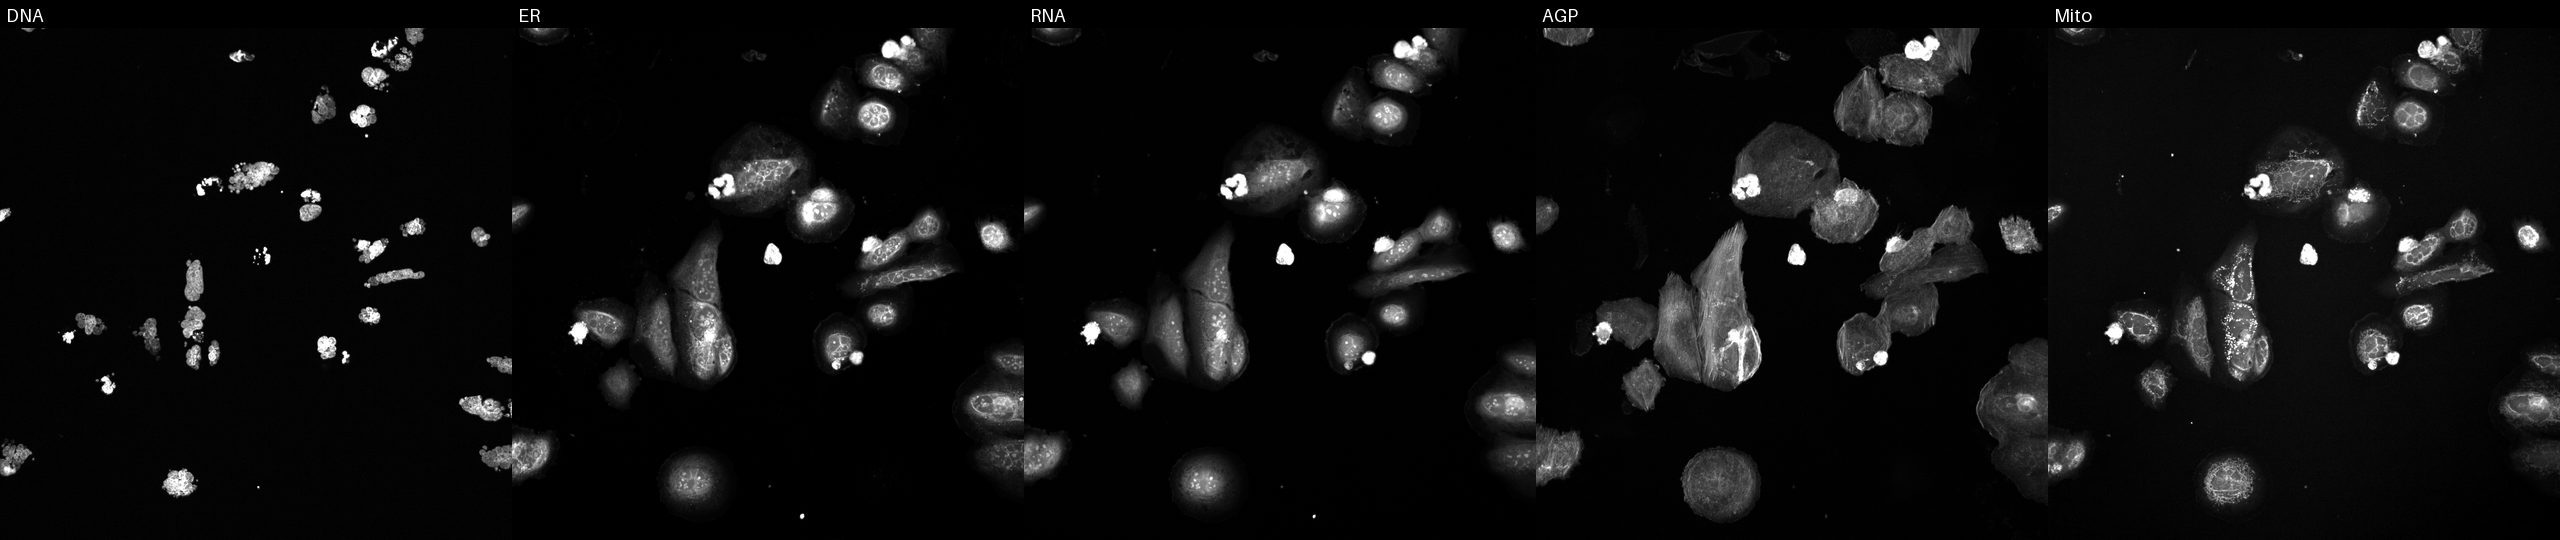
High-content fluorescence microscopy (Cell Painting). Cell line: U2OS. Perturbation: exposed to a small-molecule compound (InChIKey FABUFPQFXZVHFB-UHFFFAOYSA-N). The five panels, left to right, show Hoechst 33342, concanavalin A, SYTO 14, phalloidin and WGA, MitoTracker.